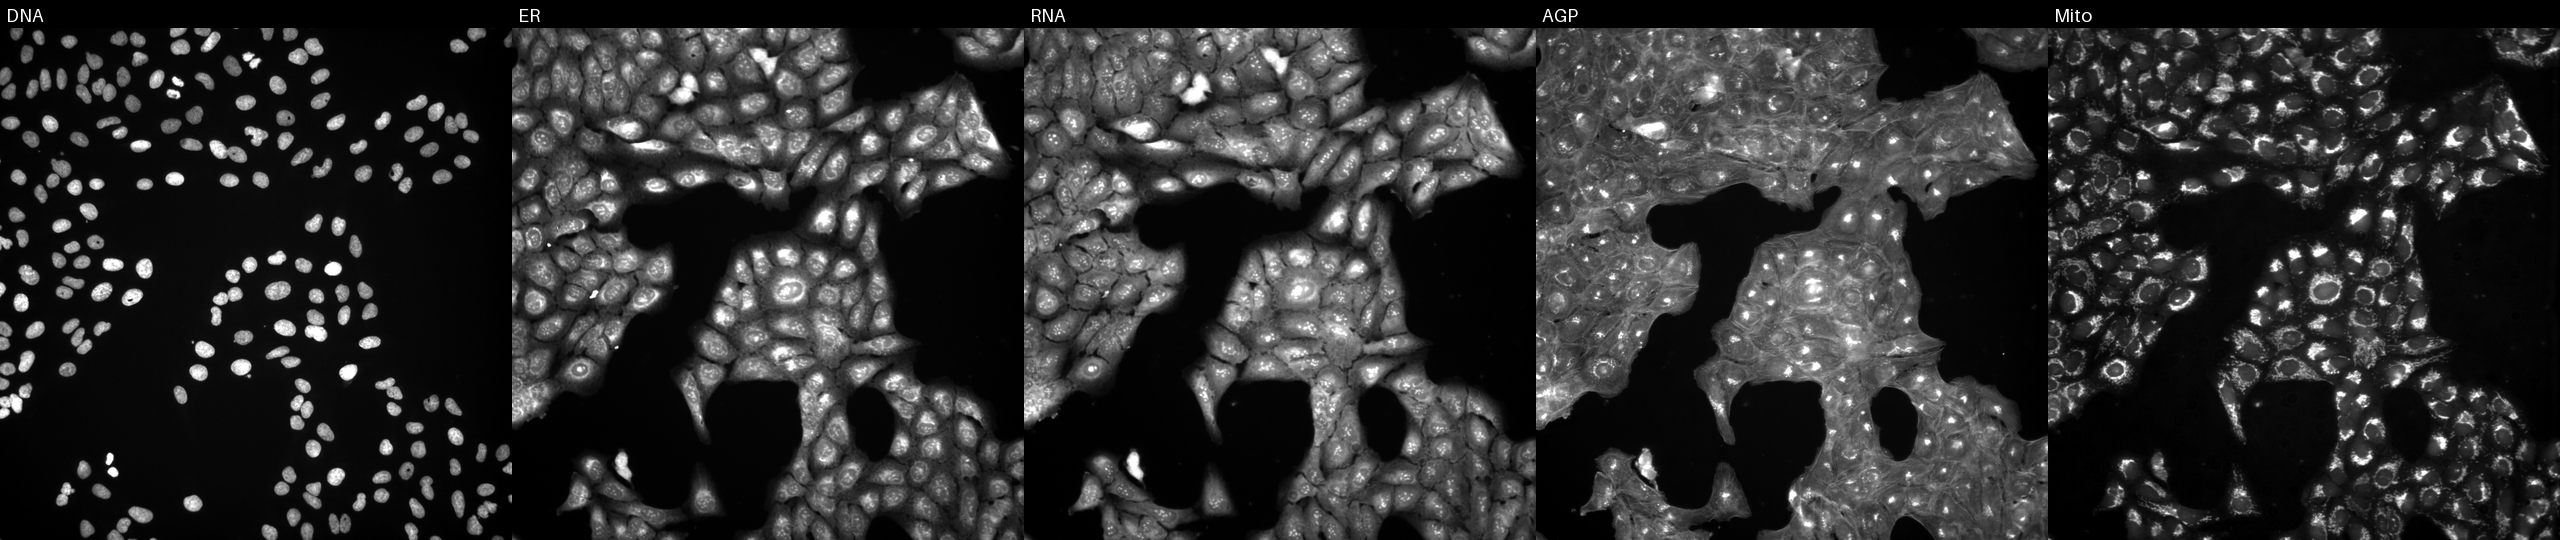
High-content fluorescence microscopy (Cell Painting). Cell line: U2OS. Perturbation: exposed to a small-molecule compound (InChIKey DACPBHPXOQGMKZ-UHFFFAOYSA-N). Channels (left→right): DNA (nuclei); ER (endoplasmic reticulum); RNA (nucleoli and cytoplasmic RNA); AGP (actin cytoskeleton, Golgi, and plasma membrane); Mito (mitochondria).